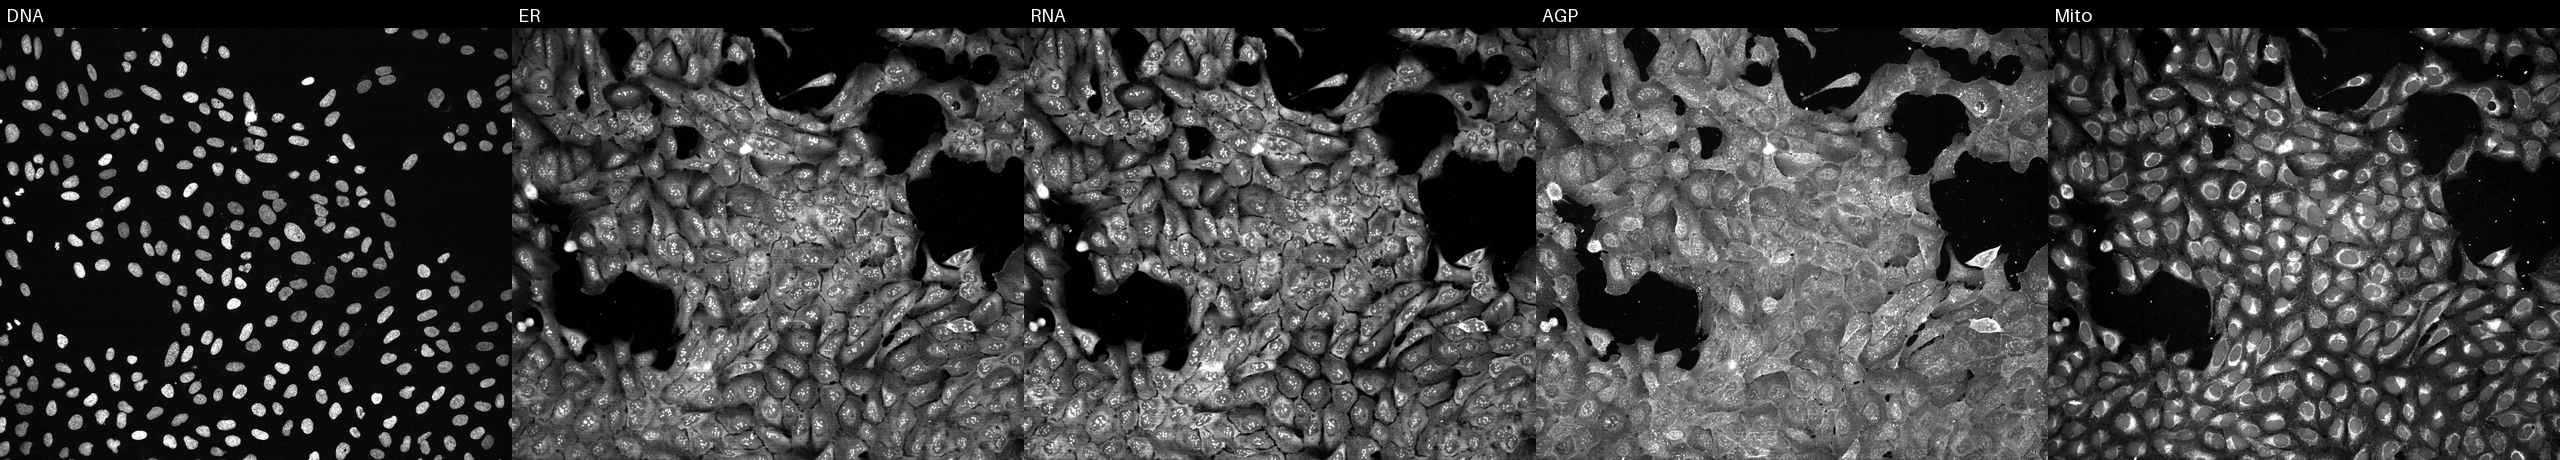
High-content fluorescence microscopy (Cell Painting). Cell line: U2OS. Perturbation: following CRISPR knockout of SMYD3. The five panels, left to right, show DNA, ER, RNA, AGP, and Mito.